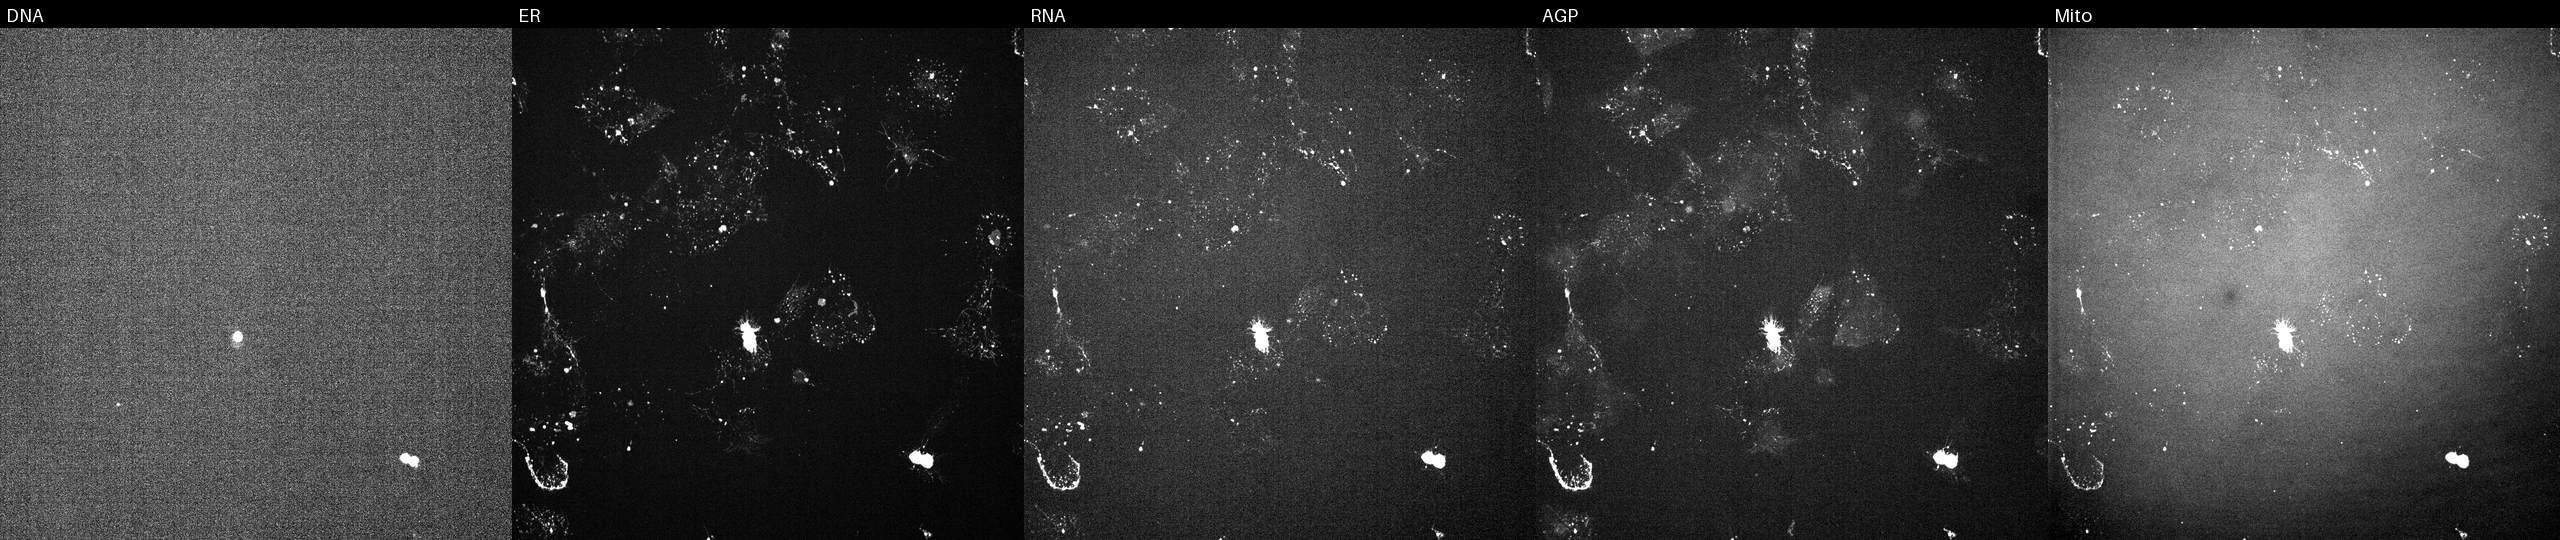
JUMP Cell Painting — TARGET2 plate. U2OS cells treated with a small-molecule compound [SMILES: NC(=O)Nc1cc(-c2cccc(F)c2)sc1C(=O)NC1CCCNC1] (JUMP id JCP2022_033914). The five panels, left to right, show DNA, ER, RNA, AGP, and Mito. Source 6, plate 110000294901, well D11.